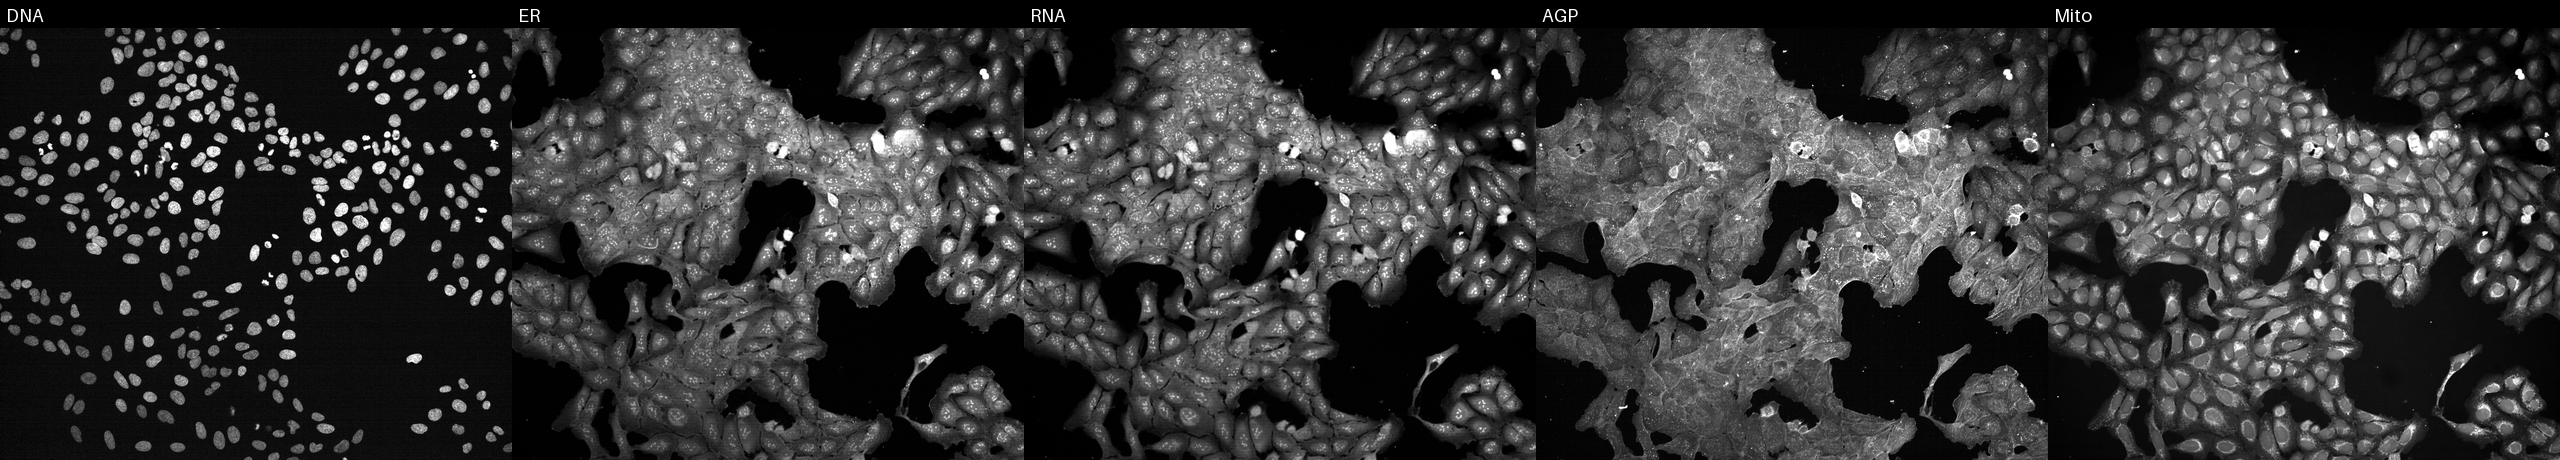
High-content fluorescence microscopy (Cell Painting). Cell line: U2OS. Perturbation: perturbed with a small-molecule compound (InChIKey FPVKHBSQESCIEP-UHFFFAOYSA-N) (JUMP id JCP2022_022191). From left to right: DNA (nuclei); ER (endoplasmic reticulum); RNA (nucleoli and cytoplasmic RNA); AGP (actin cytoskeleton, Golgi, and plasma membrane); Mito (mitochondria).